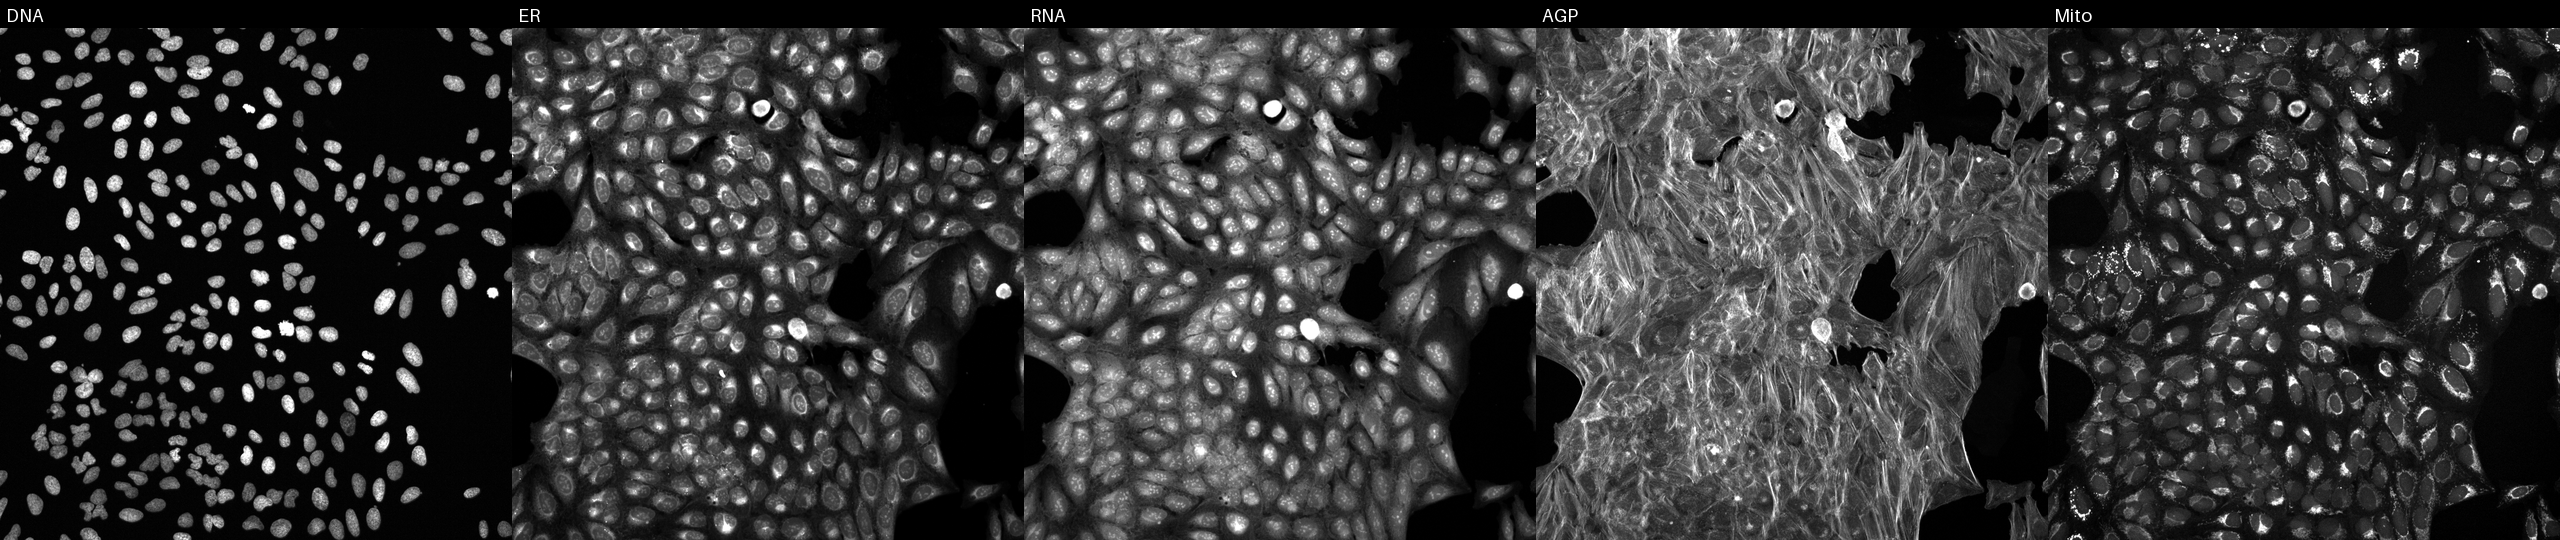
U2OS cells, Cell Painting assay, treated with DMSO vehicle only (negative control). From left to right: DNA (nuclei); ER (endoplasmic reticulum); RNA (nucleoli and cytoplasmic RNA); AGP (actin cytoskeleton, Golgi, and plasma membrane); Mito (mitochondria). Each panel is percentile-stretched 16-bit fluorescence.